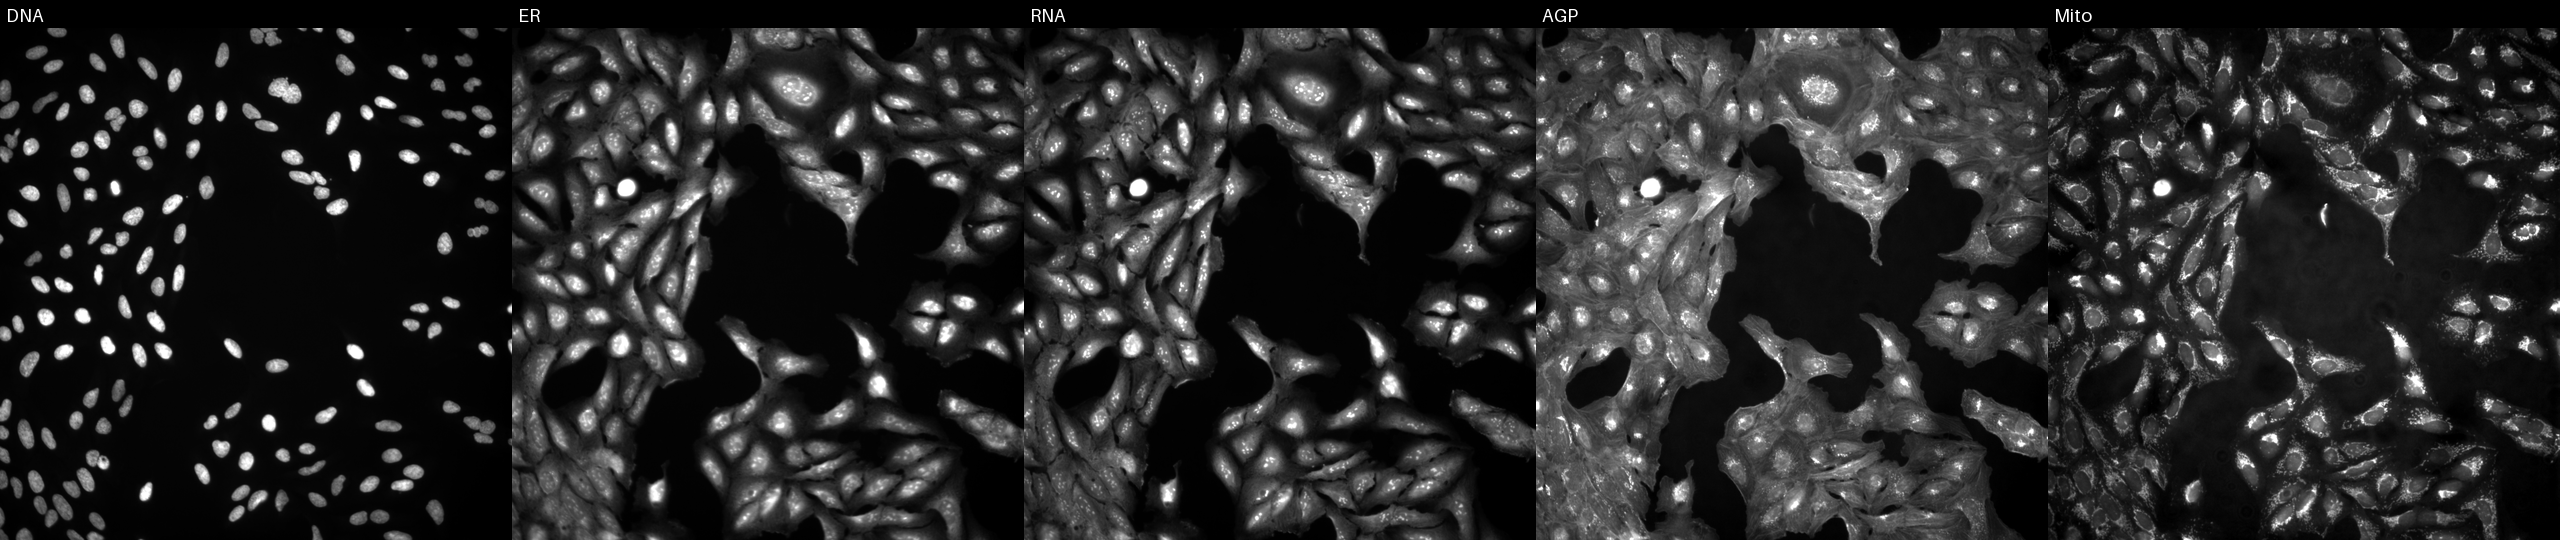
U2OS cells, Cell Painting assay, untreated (empty-well control). From left to right: Hoechst 33342, concanavalin A, SYTO 14, phalloidin and WGA, MitoTracker. Each panel is percentile-stretched 16-bit fluorescence. Source 4, plate BR00123946, well O05.